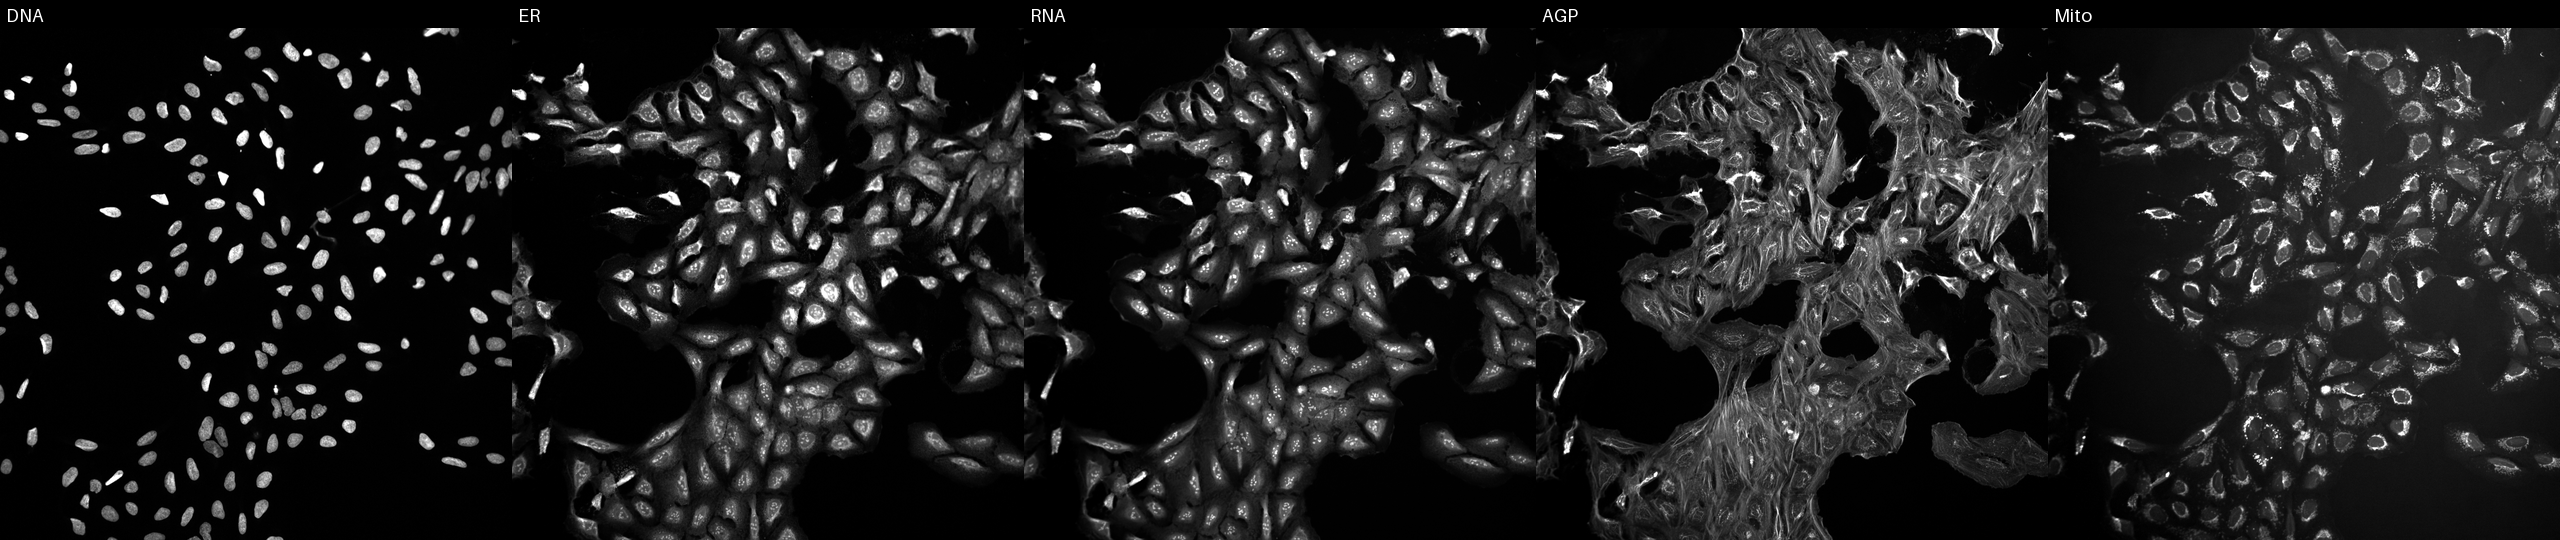
U2OS cells, Cell Painting assay, perturbed with a small-molecule compound (InChIKey UFJGFNHRMPMALC-UHFFFAOYSA-N). From left to right: DNA (nuclei); ER (endoplasmic reticulum); RNA (nucleoli and cytoplasmic RNA); AGP (actin cytoskeleton, Golgi, and plasma membrane); Mito (mitochondria). Each panel is percentile-stretched 16-bit fluorescence.